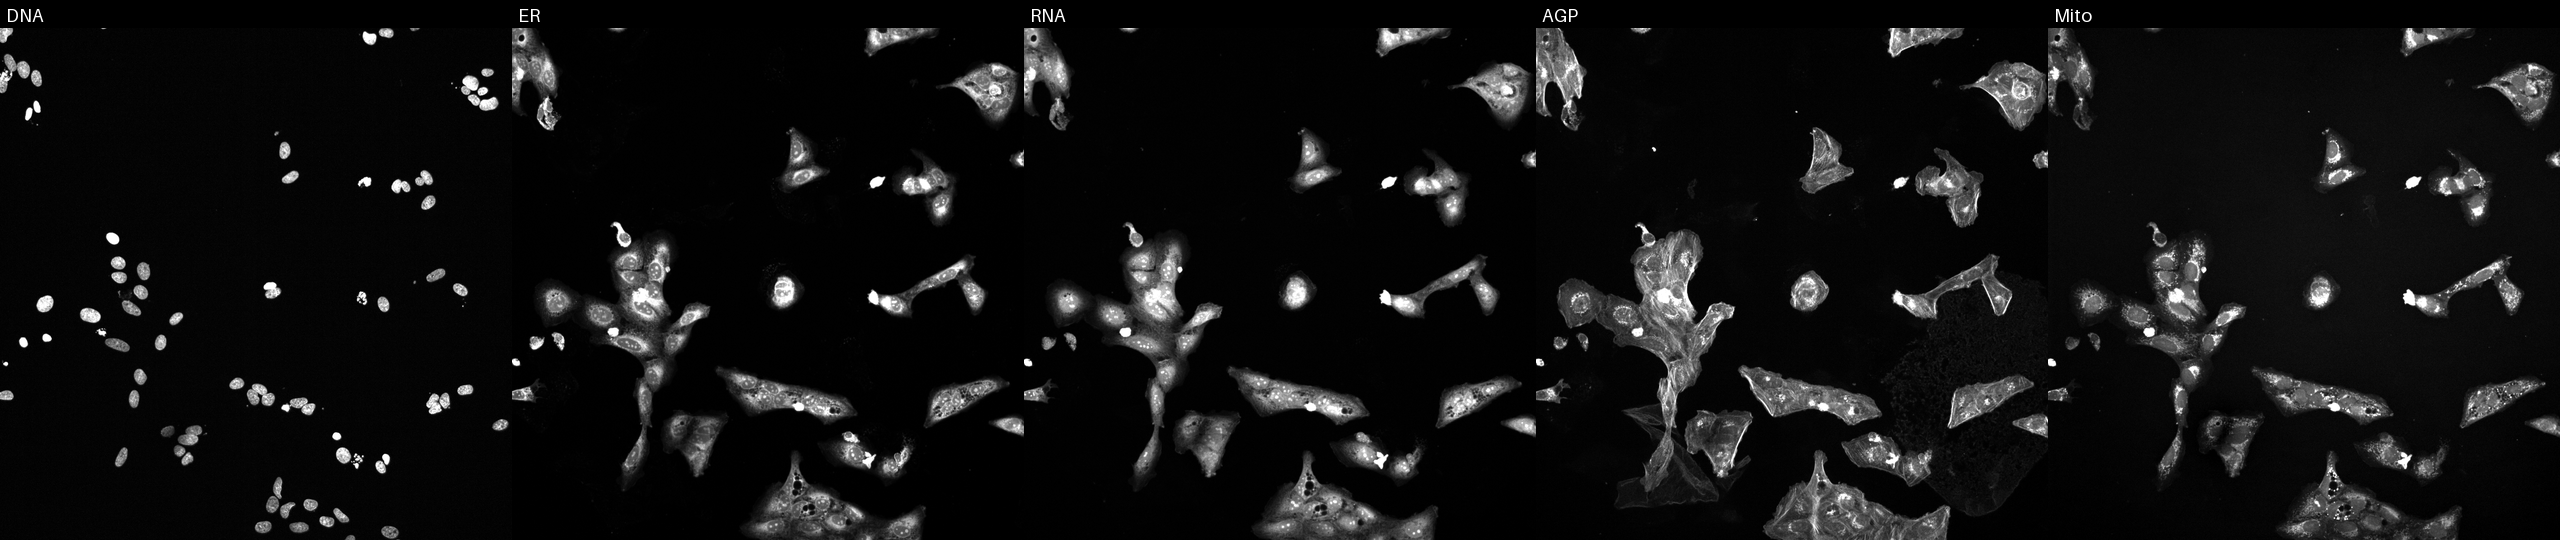
This image strip shows the five Cell Painting channels for a single field of U2OS cells exposed to a small-molecule compound (InChIKey SCELLOWTHJGVIC-UHFFFAOYSA-N). From left to right: Hoechst 33342, concanavalin A, SYTO 14, phalloidin and WGA, MitoTracker.